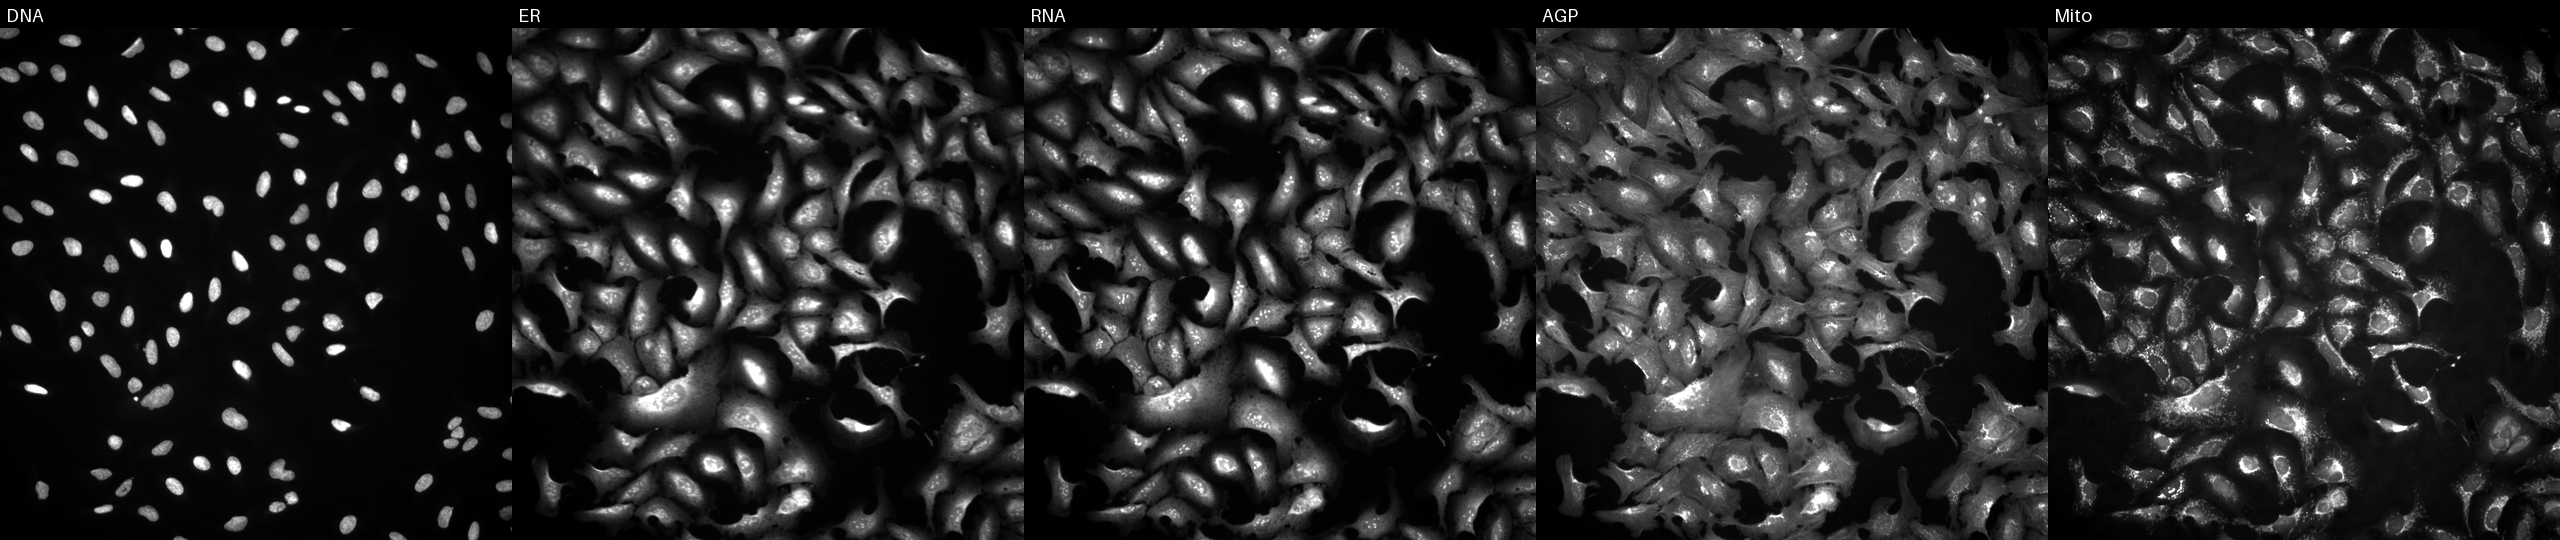
Channels (left→right): Hoechst 33342, concanavalin A, SYTO 14, phalloidin and WGA, MitoTracker. U2OS osteosarcoma cells transduced with an ORF construct for FOXRED1 (JUMP id JCP2022_907989). Cell Painting assay, JUMP-CP dataset.